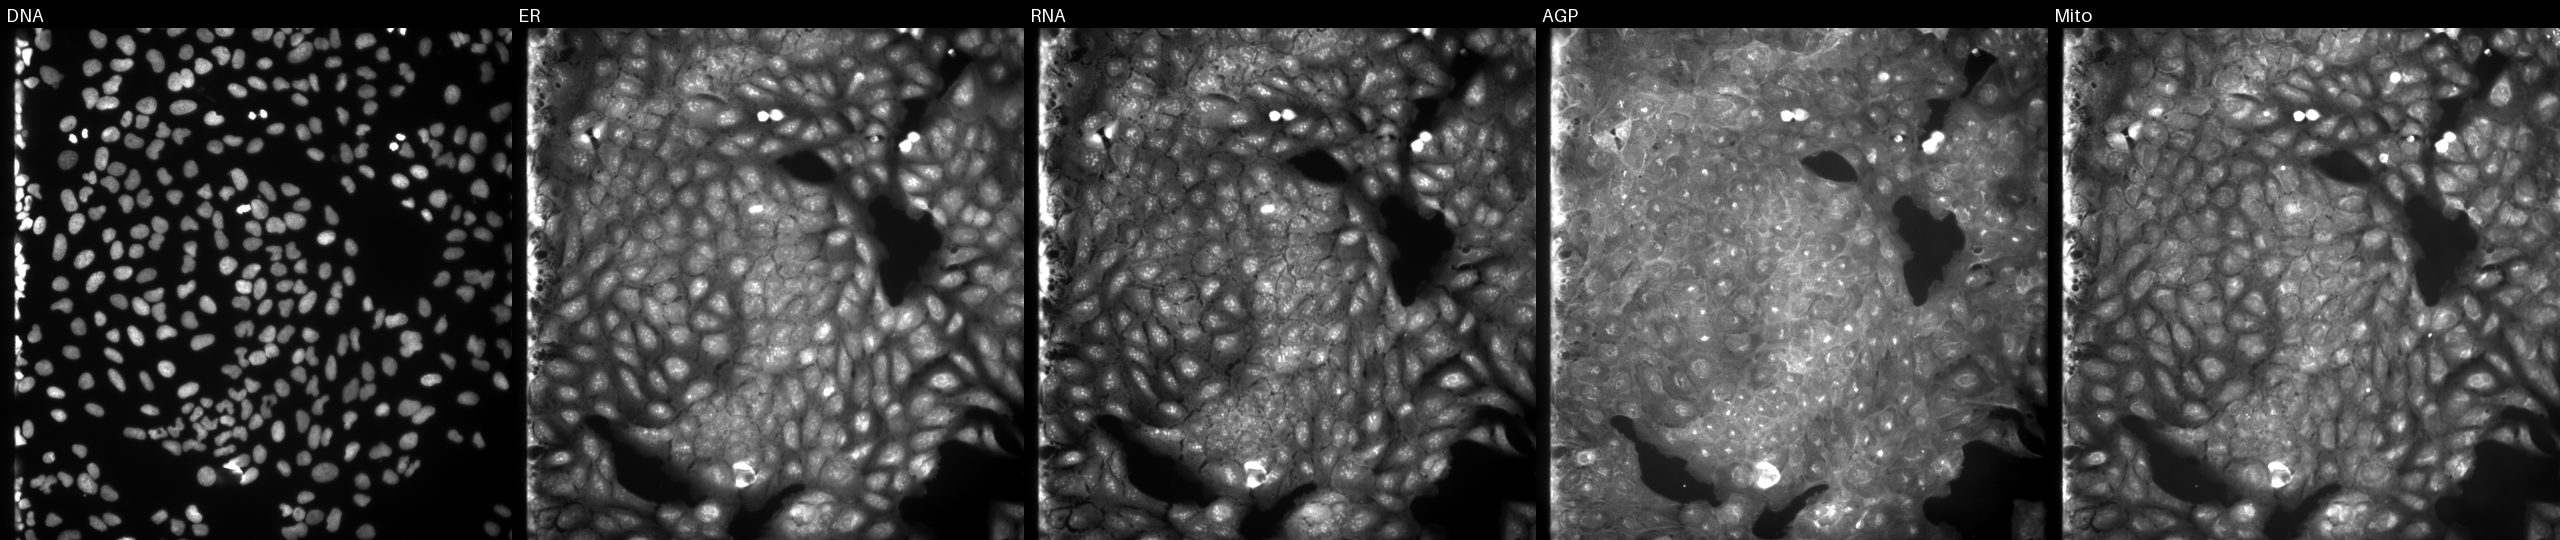
High-content fluorescence microscopy (Cell Painting). Cell line: U2OS. Perturbation: perturbed with a small-molecule compound (InChIKey GOPARTHBFWEFIU-UHFFFAOYSA-N). Panels show, left to right, Hoechst 33342, concanavalin A, SYTO 14, phalloidin and WGA, MitoTracker.